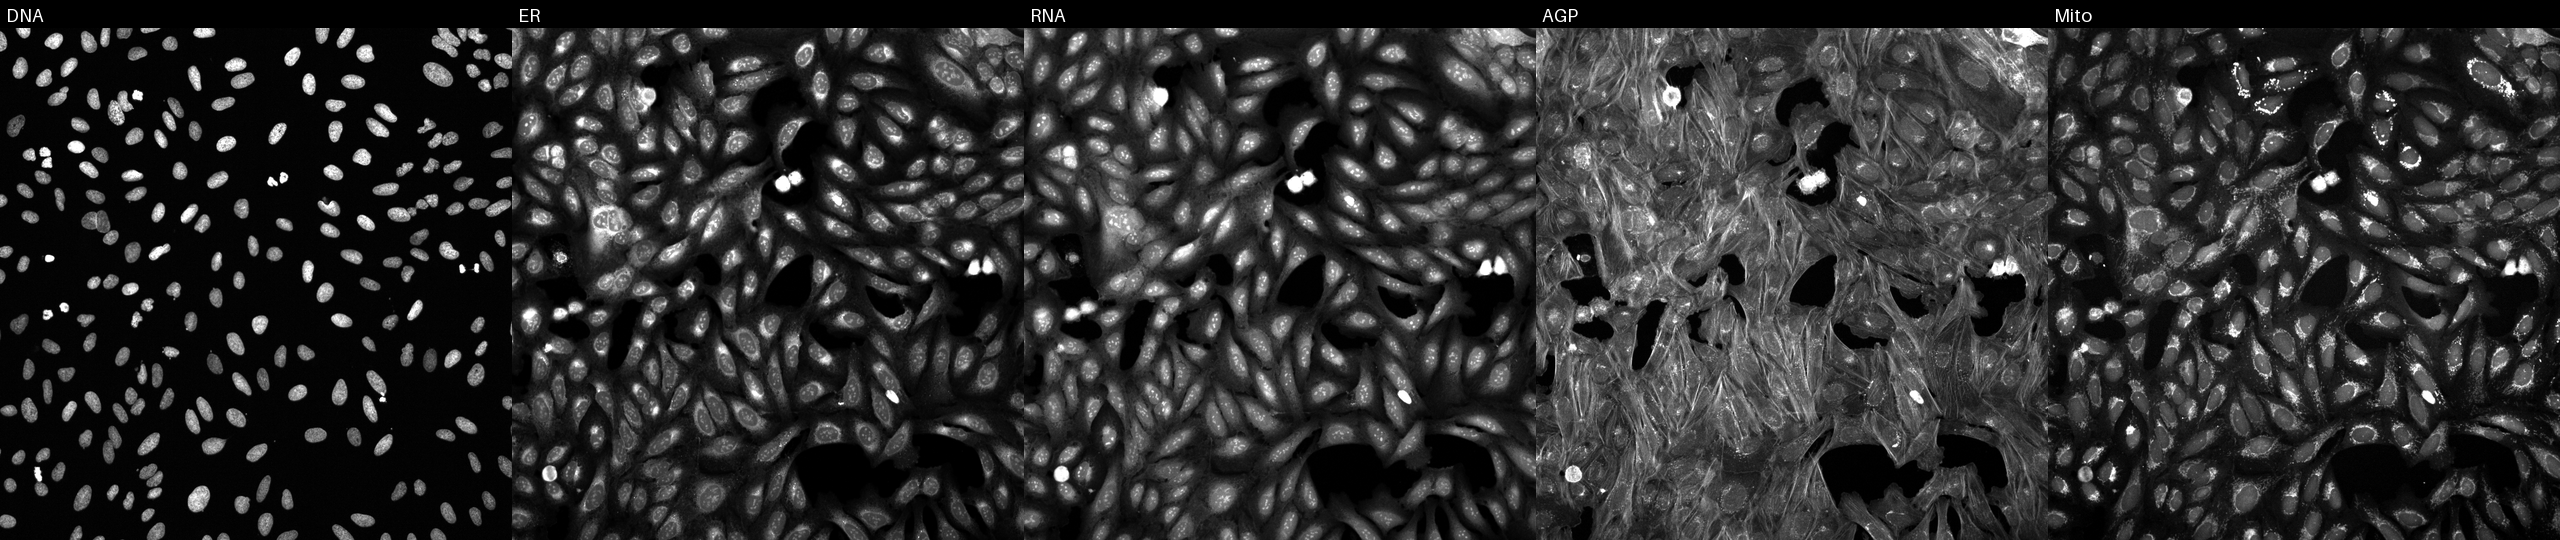
This image strip shows the five Cell Painting channels for a single field of U2OS cells exposed to a small-molecule compound (JUMP id JCP2022_105456). The five panels, left to right, show Hoechst 33342, concanavalin A, SYTO 14, phalloidin and WGA, MitoTracker.